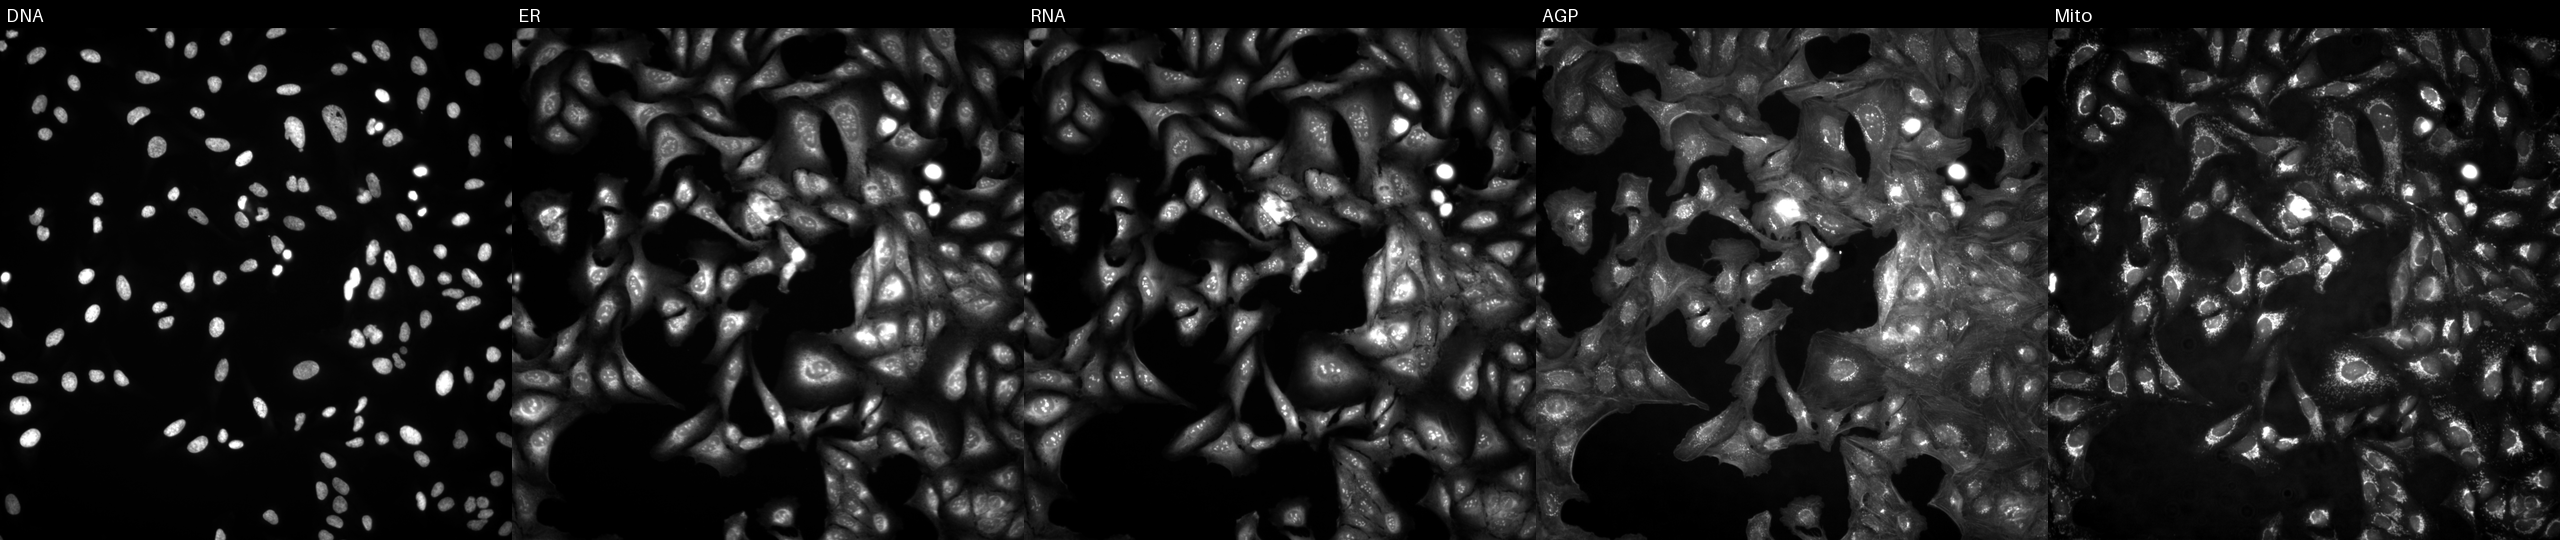
Channels (left→right): DNA (nuclei); ER (endoplasmic reticulum); RNA (nucleoli and cytoplasmic RNA); AGP (actin cytoskeleton, Golgi, and plasma membrane); Mito (mitochondria). U2OS osteosarcoma cells in an empty control well (no perturbation). Cell Painting assay, JUMP-CP dataset.